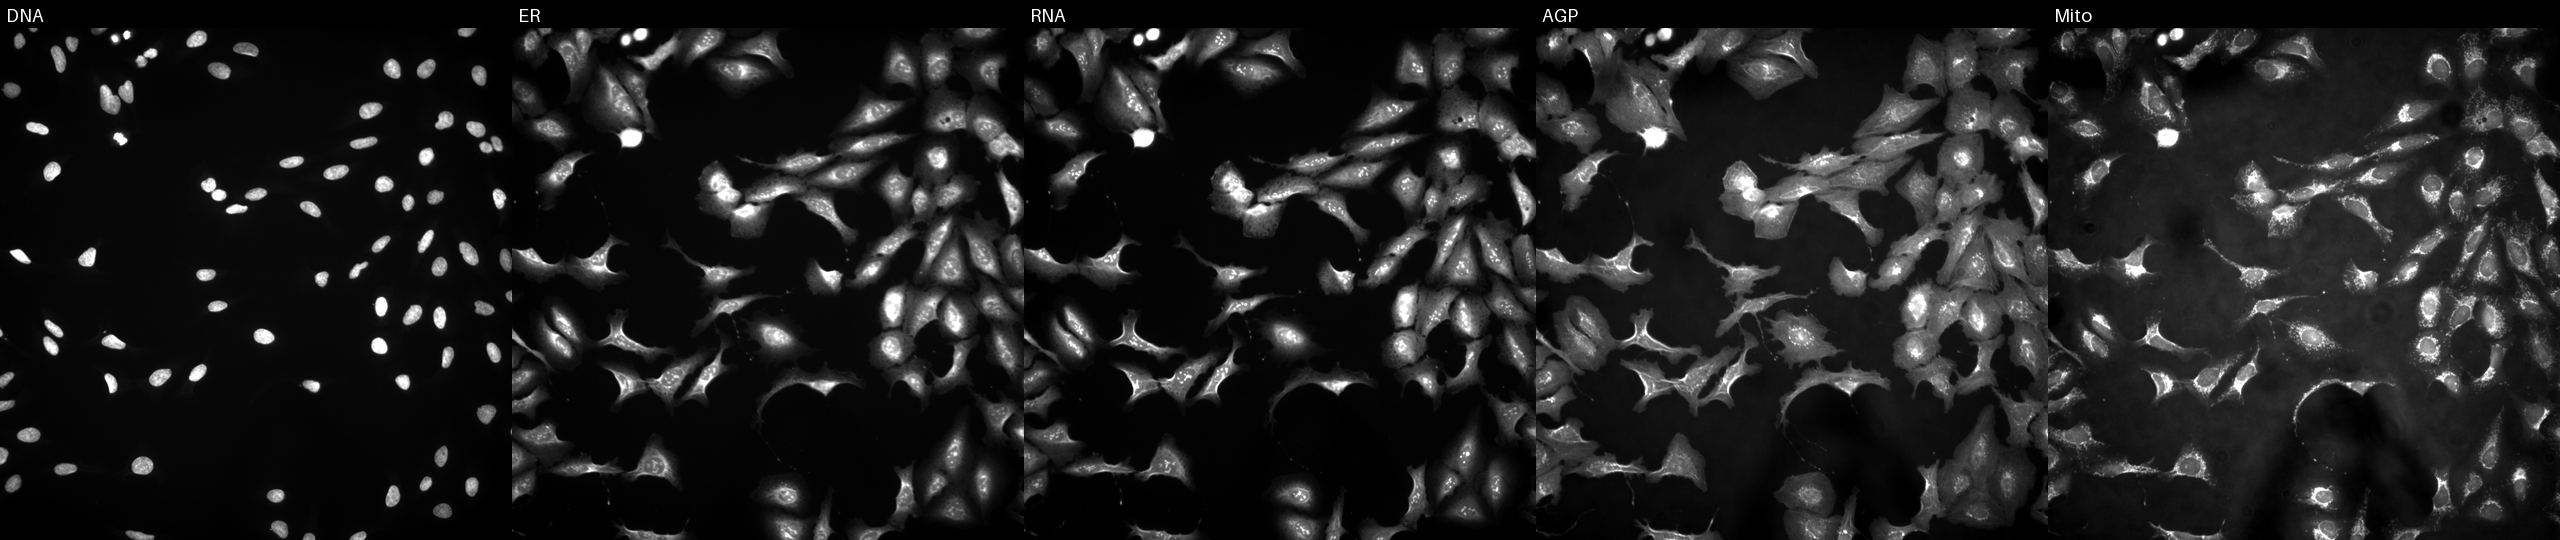
Five-channel Cell Painting image of U2OS cells with THAP4 overexpressed (ORF). Panels show, left to right, DNA, ER, RNA, AGP, and Mito. Source 4, plate BR00121543, well J14.